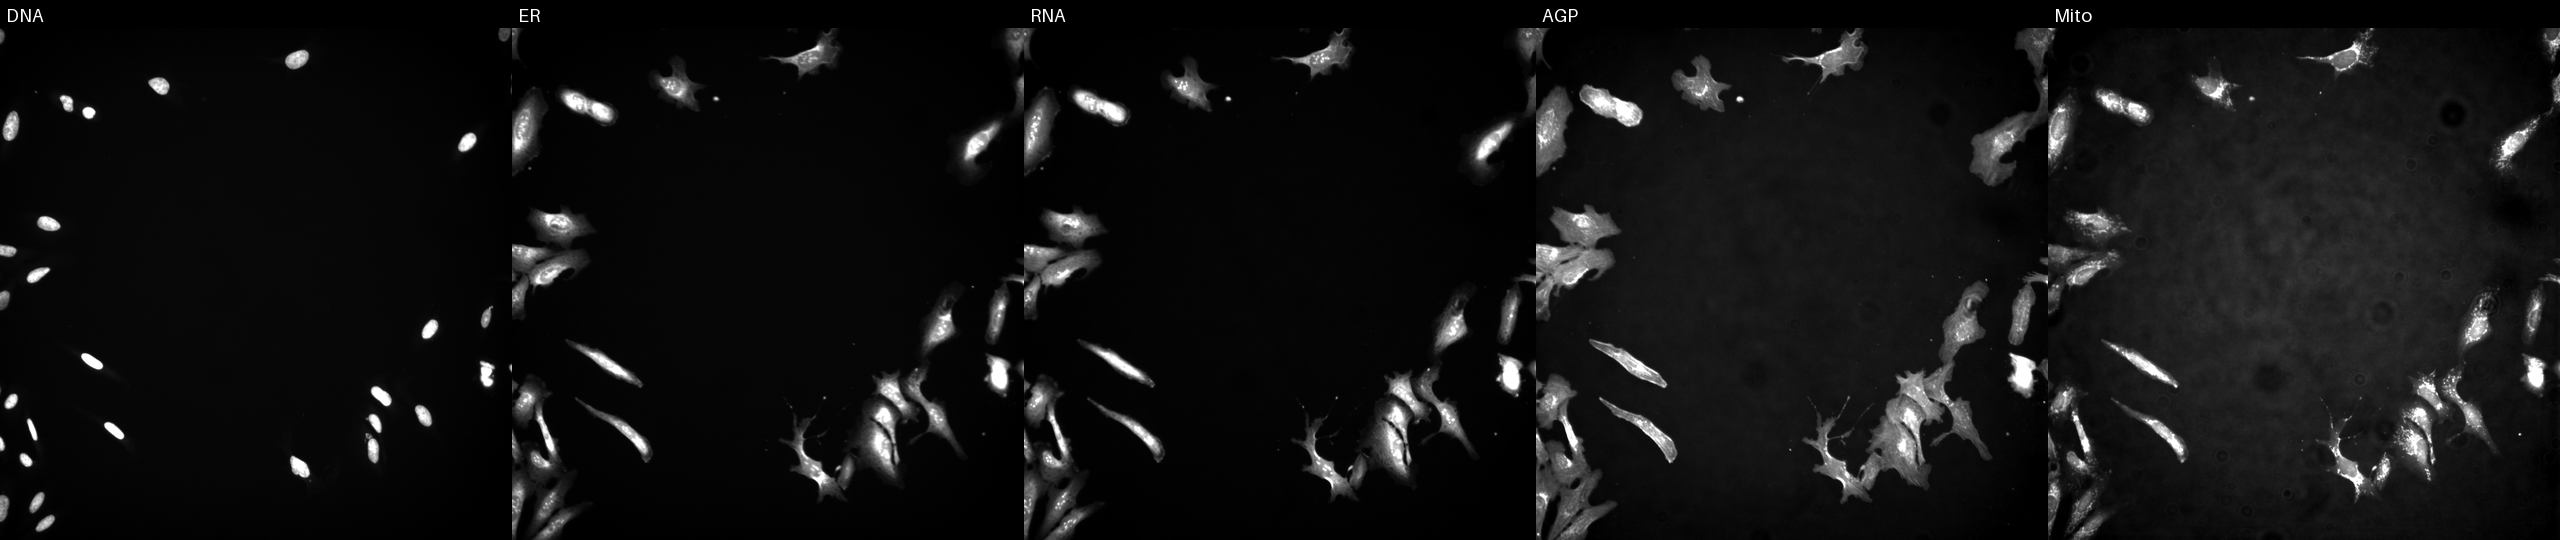
Five-channel Cell Painting image of U2OS cells transduced with an ORF construct for LOC652722. Panels show, left to right, DNA, ER, RNA, AGP, and Mito.